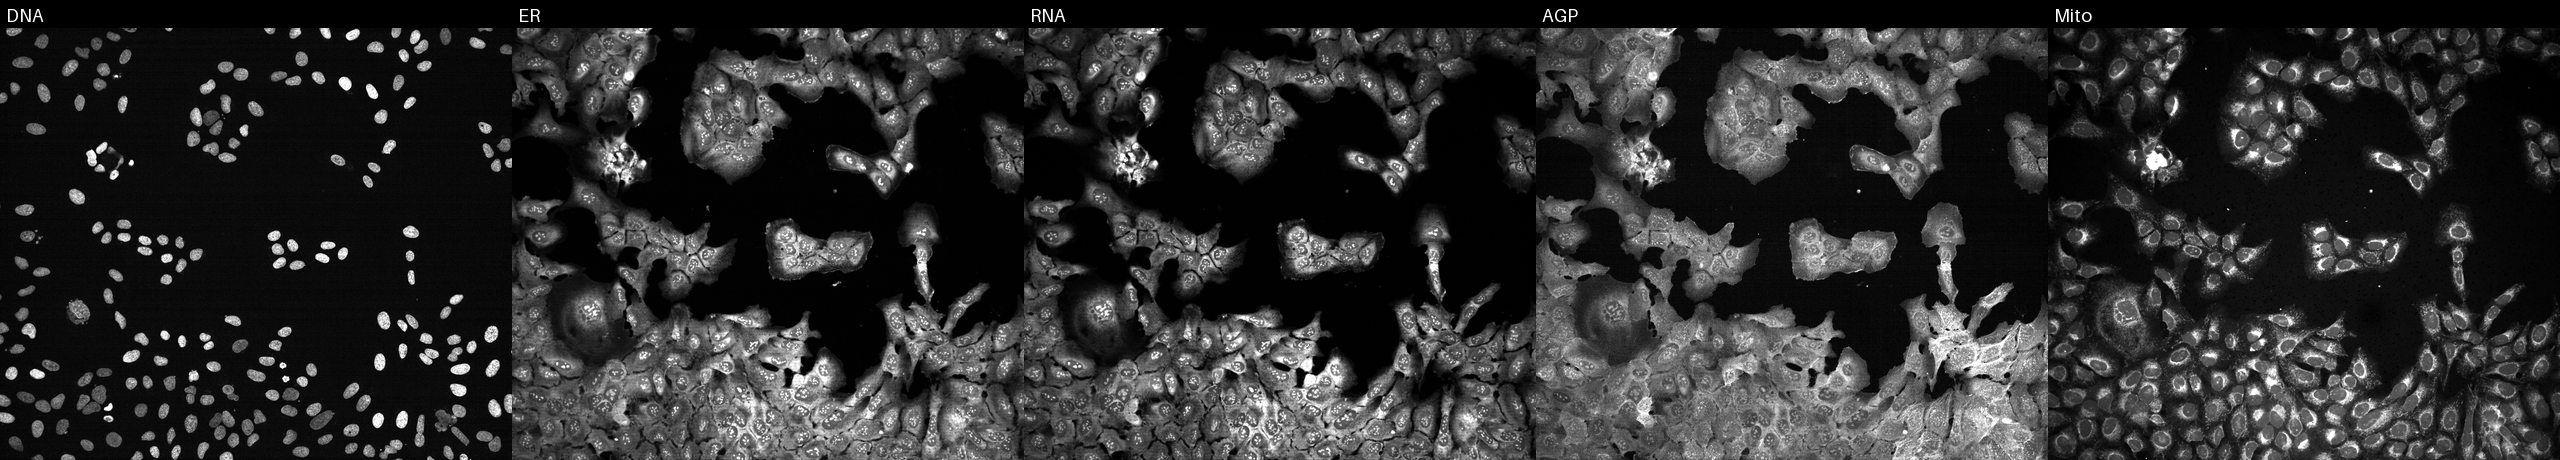
Five-channel Cell Painting image of U2OS cells following CRISPR knockout of MARS (JUMP id JCP2022_804038). Panels show, left to right, DNA (nuclei); ER (endoplasmic reticulum); RNA (nucleoli and cytoplasmic RNA); AGP (actin cytoskeleton, Golgi, and plasma membrane); Mito (mitochondria). Source 13, plate CP-CC9-R3-02, well L06.